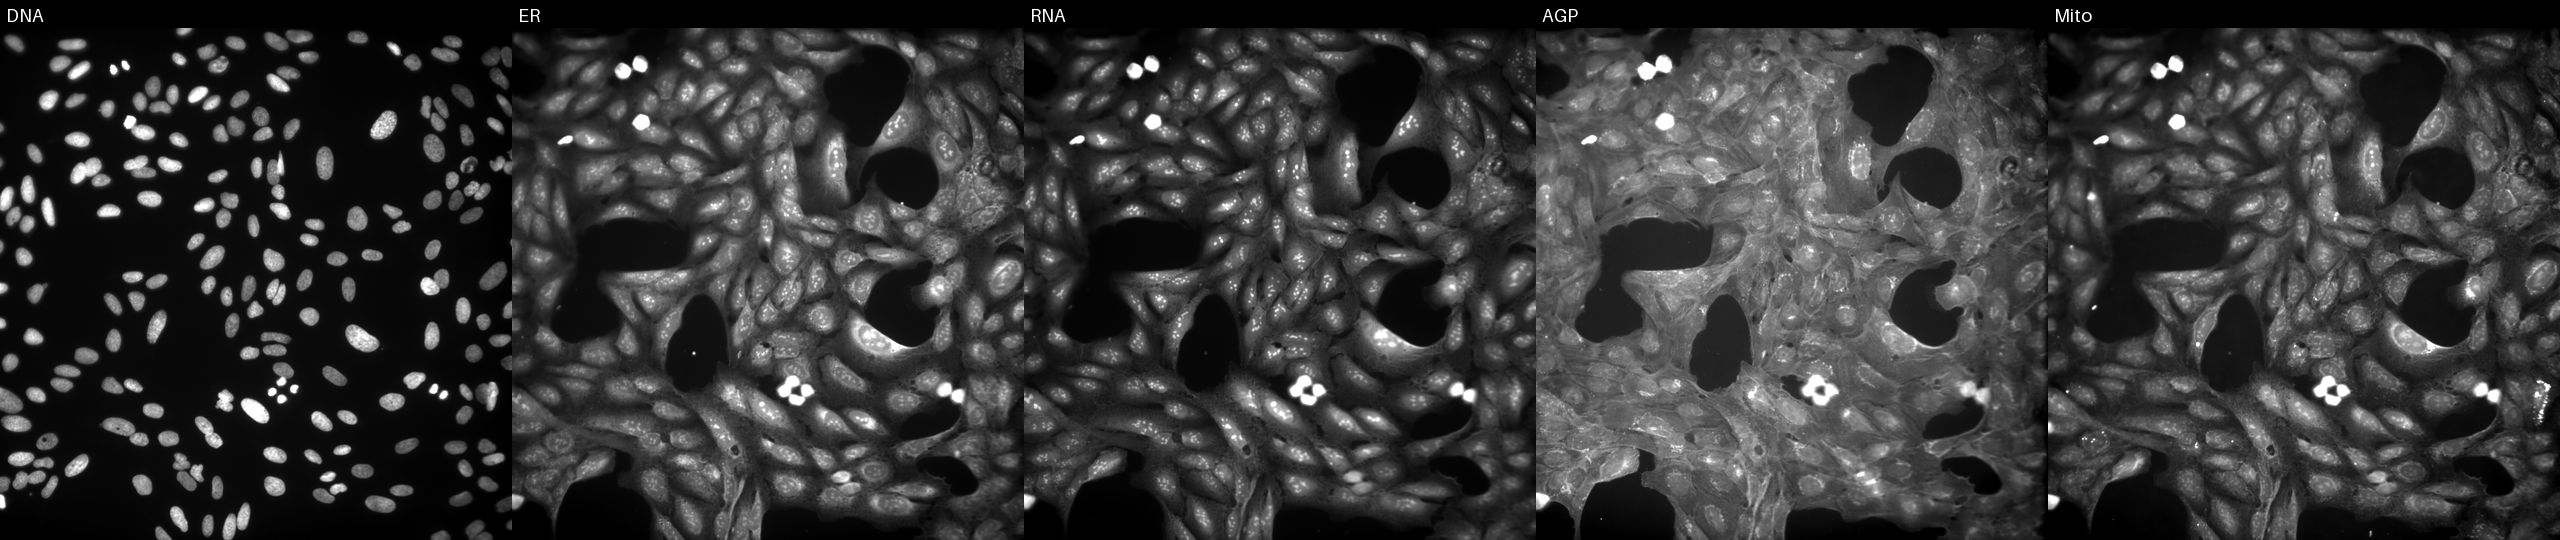
Five-channel Cell Painting image of U2OS cells perturbed with a small-molecule compound (InChIKey HJSADCRJJJNTCE-UHFFFAOYSA-N) (JUMP id JCP2022_030653). Panels show, left to right, DNA (nuclei); ER (endoplasmic reticulum); RNA (nucleoli and cytoplasmic RNA); AGP (actin cytoskeleton, Golgi, and plasma membrane); Mito (mitochondria).